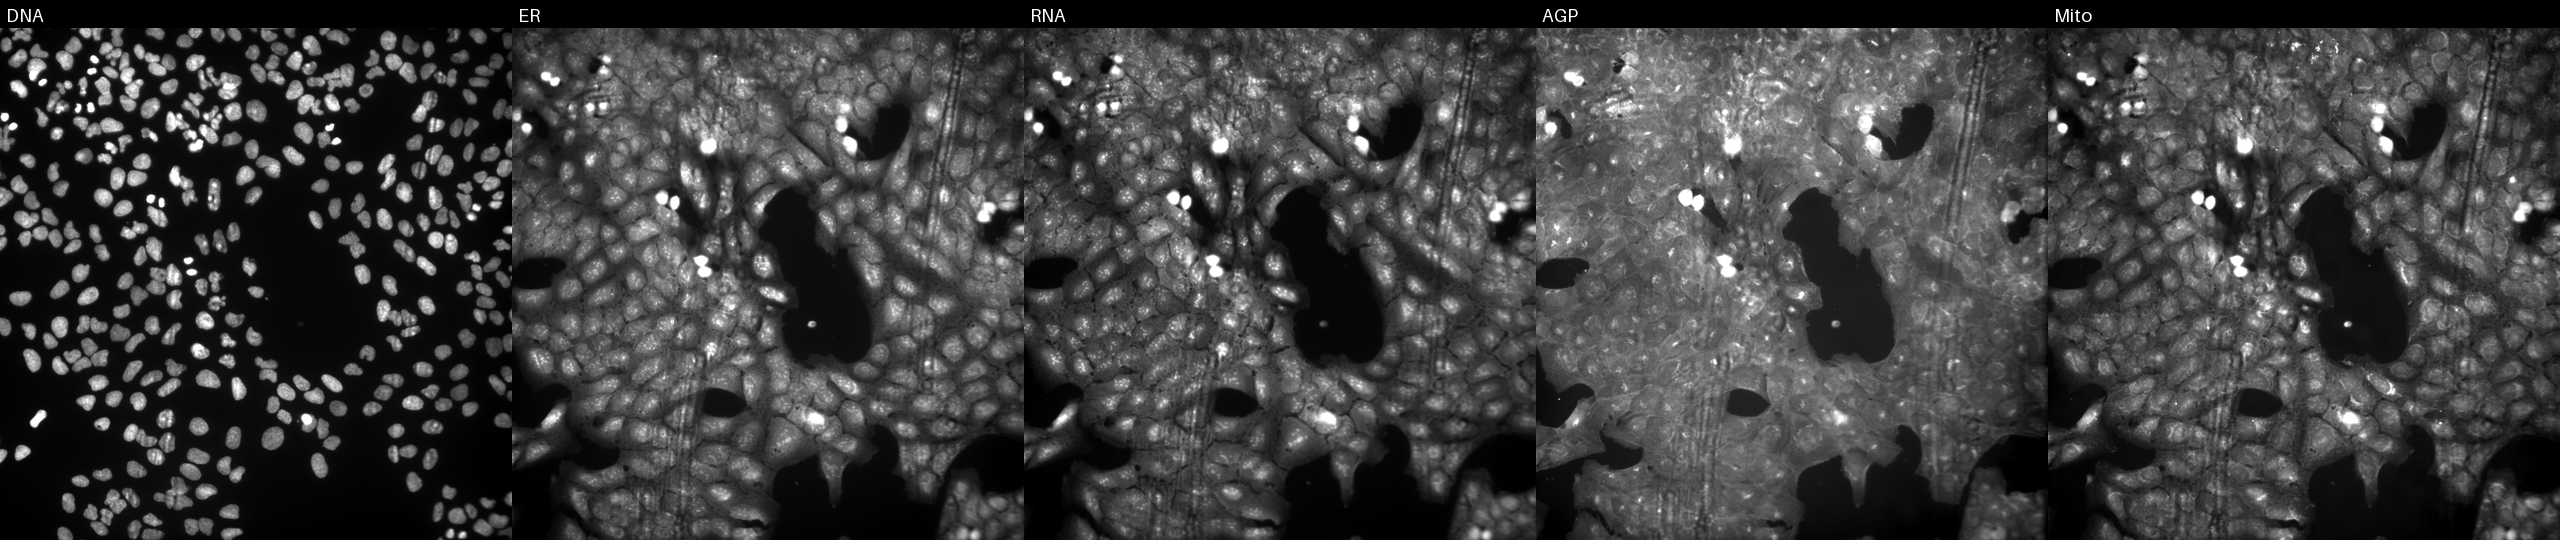
Five-channel Cell Painting image of U2OS cells perturbed with a small-molecule compound (InChIKey MSDFIOSHSHNCPF-UHFFFAOYSA-N) [SMILES: CC(C)c1n[nH]c(=NC(=O)CSc2nc3ccccc3[nH]2)s1]. The five panels, left to right, show DNA (nuclei); ER (endoplasmic reticulum); RNA (nucleoli and cytoplasmic RNA); AGP (actin cytoskeleton, Golgi, and plasma membrane); Mito (mitochondria). Source 9, plate GR00003382, well Q37.